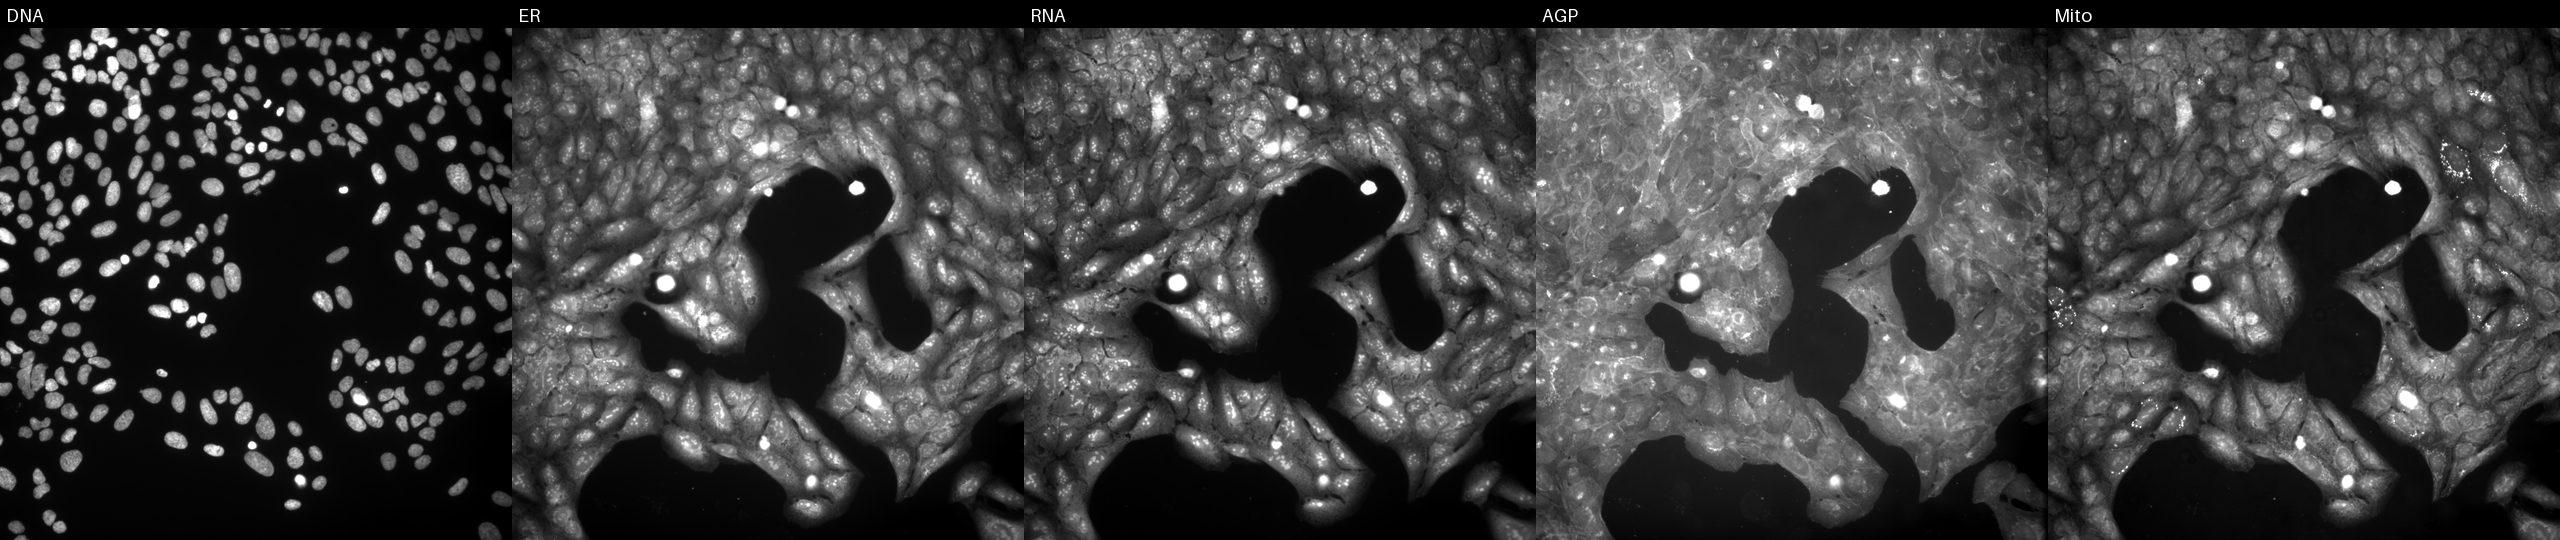
High-content fluorescence microscopy (Cell Painting). Cell line: U2OS. Perturbation: perturbed with a small-molecule compound. Panels show, left to right, DNA, ER, RNA, AGP, and Mito. Source 9, plate GR00003382, well N35.